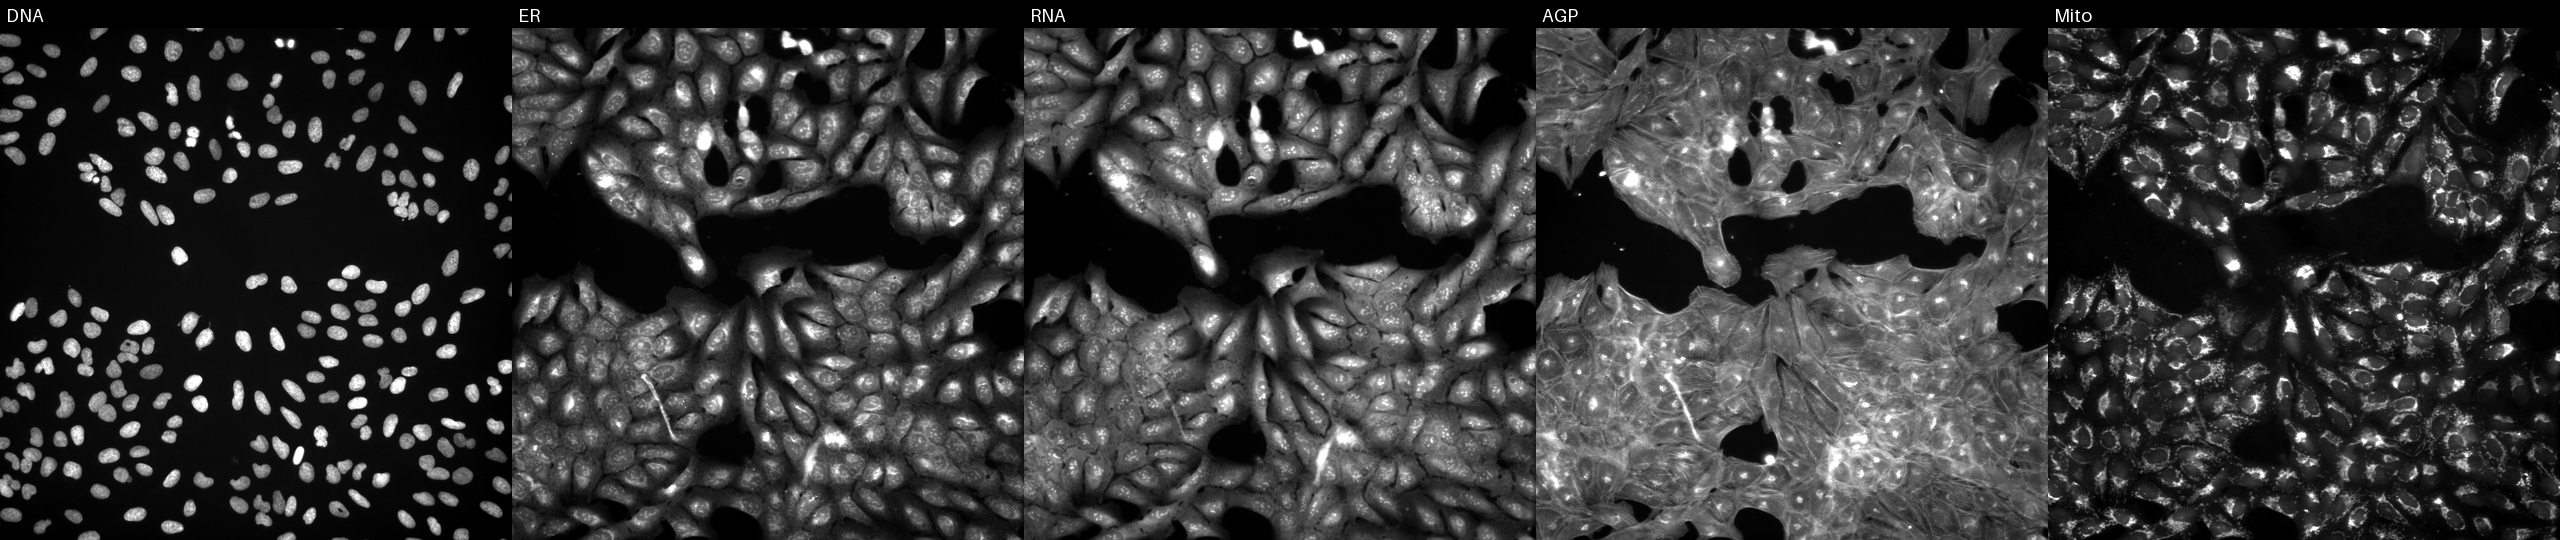
U2OS cells, Cell Painting assay, exposed to the positive-control compound AMG900 (JUMP id JCP2022_037716). From left to right: DNA (nuclei); ER (endoplasmic reticulum); RNA (nucleoli and cytoplasmic RNA); AGP (actin cytoskeleton, Golgi, and plasma membrane); Mito (mitochondria). Each panel is percentile-stretched 16-bit fluorescence.